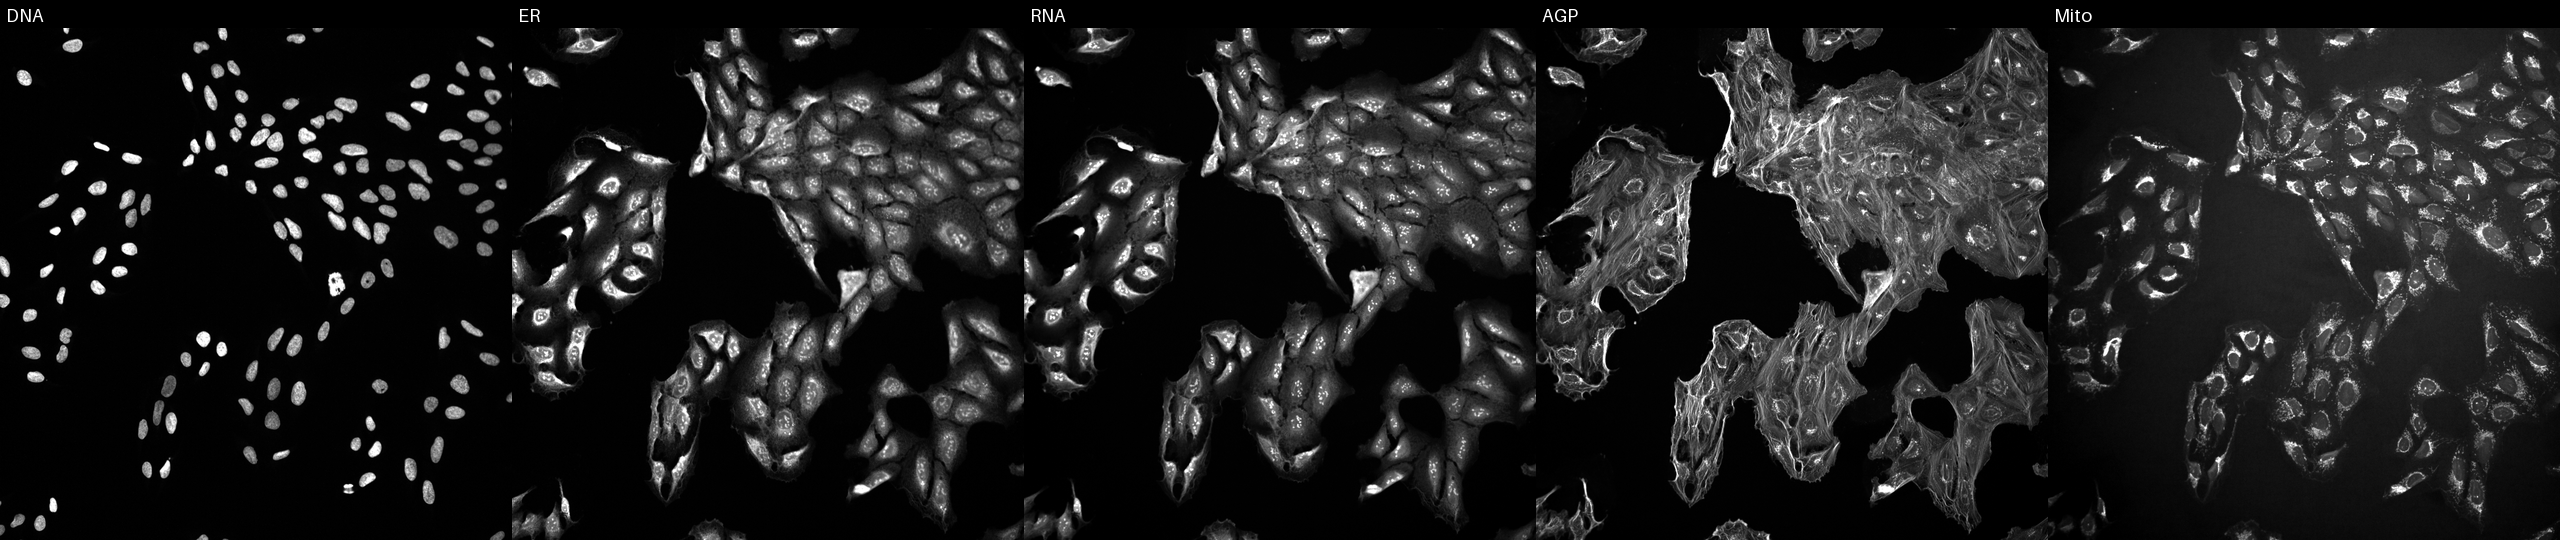
Five-channel Cell Painting image of U2OS cells exposed to DMSO alone as a negative control (JUMP id JCP2022_033924). The five panels, left to right, show DNA (nuclei); ER (endoplasmic reticulum); RNA (nucleoli and cytoplasmic RNA); AGP (actin cytoskeleton, Golgi, and plasma membrane); Mito (mitochondria). Source 10, plate Dest210726-160150, well F24.